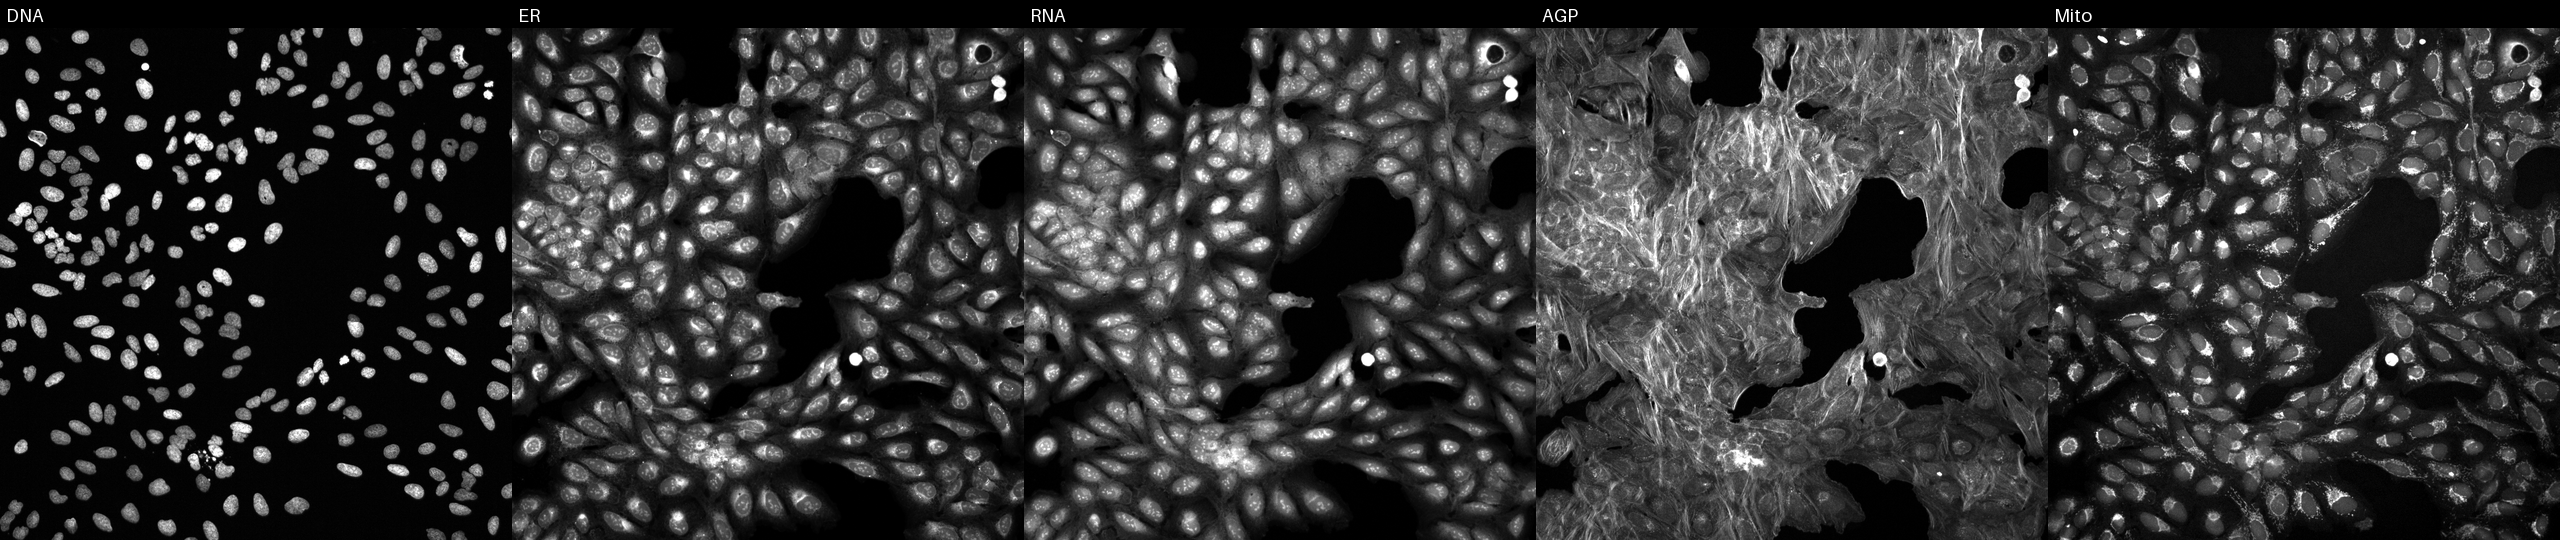
JUMP Cell Painting — COMPOUND plate. U2OS cells treated with a small-molecule compound (InChIKey ITNIWKSQYYBEAH-UHFFFAOYSA-N). From left to right: Hoechst 33342, concanavalin A, SYTO 14, phalloidin and WGA, MitoTracker. Source 6, plate 110000293082, well O22.